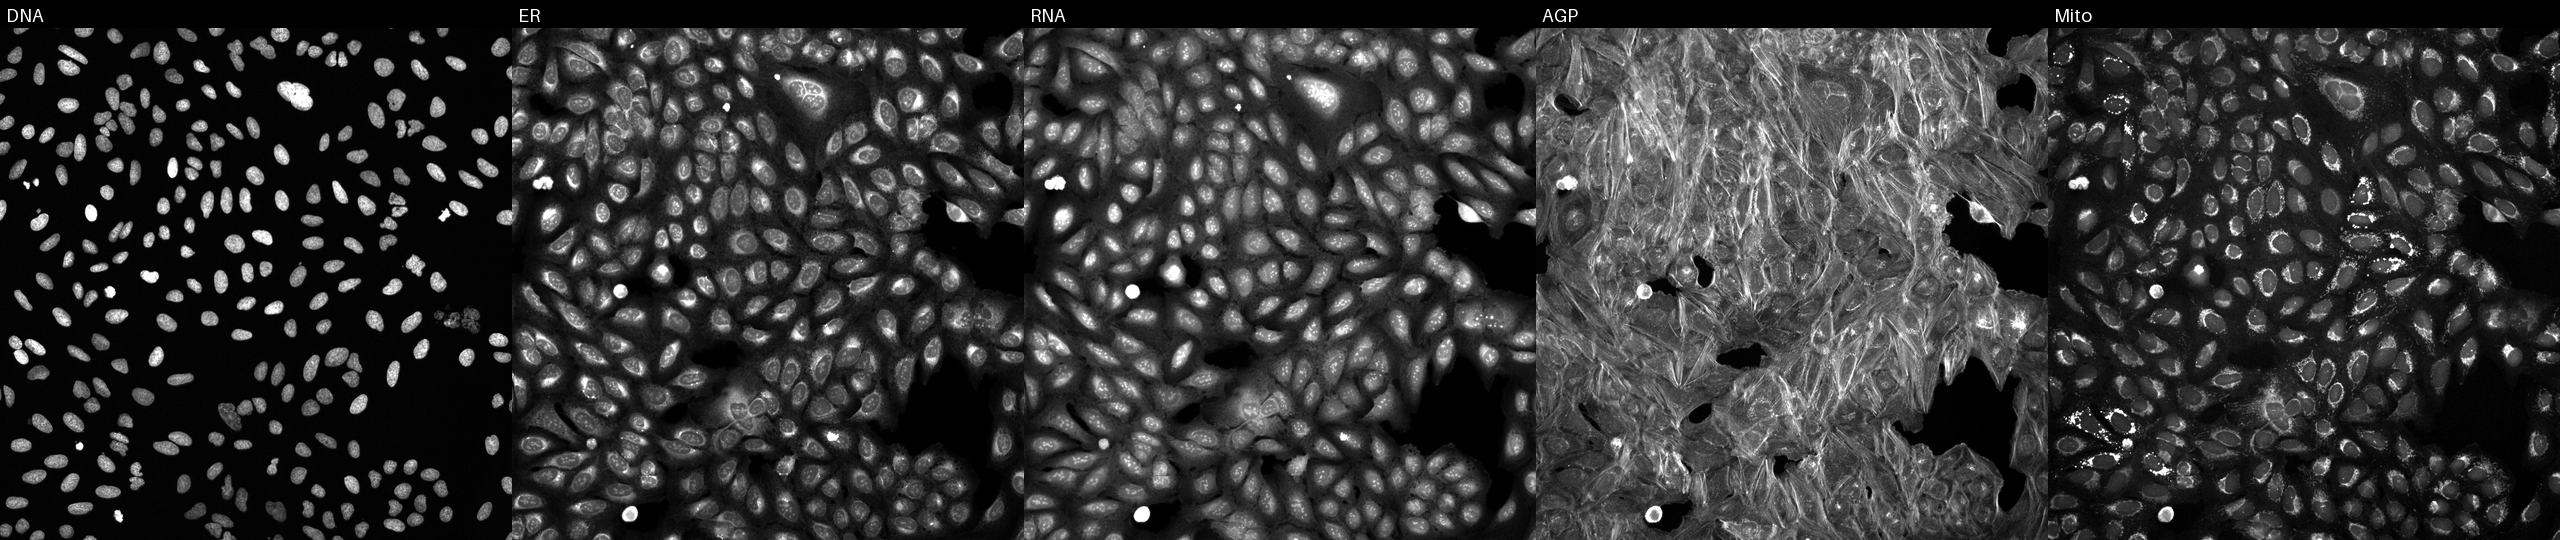
This image strip shows the five Cell Painting channels for a single field of U2OS cells treated with a small-molecule compound (InChIKey HAQDEJPEAKWAAM-UHFFFAOYSA-N). Panels show, left to right, Hoechst 33342, concanavalin A, SYTO 14, phalloidin and WGA, MitoTracker. Source 6, plate 110000293081, well E04.